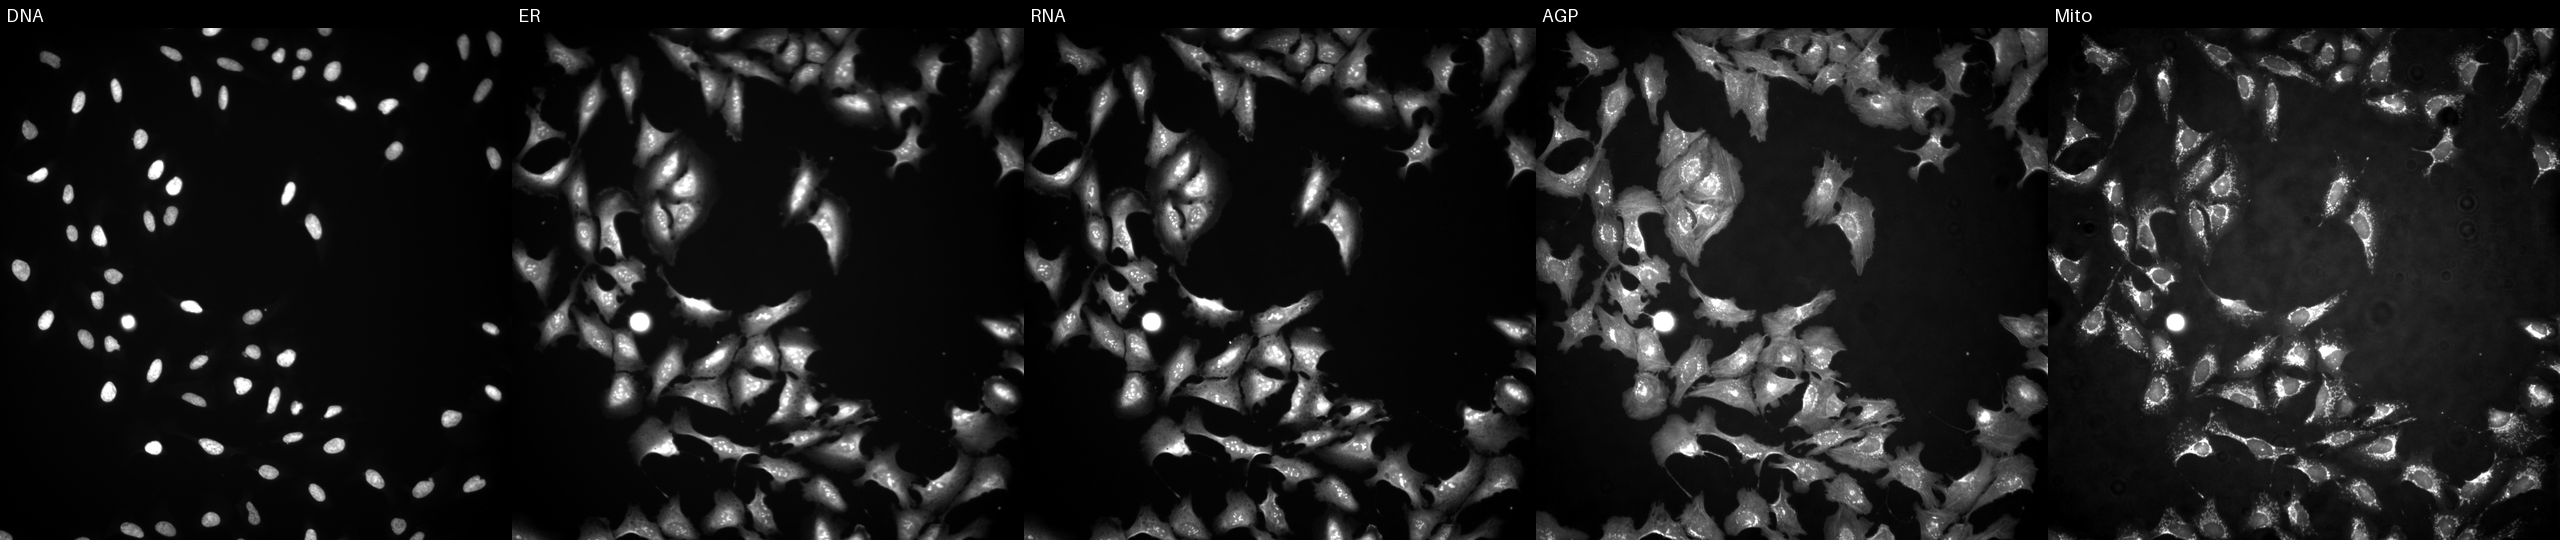
Channels (left→right): DNA (nuclei); ER (endoplasmic reticulum); RNA (nucleoli and cytoplasmic RNA); AGP (actin cytoskeleton, Golgi, and plasma membrane); Mito (mitochondria). U2OS osteosarcoma cells transduced with an ORF construct for ELF3 (JUMP id JCP2022_912917). Cell Painting assay, JUMP-CP dataset.